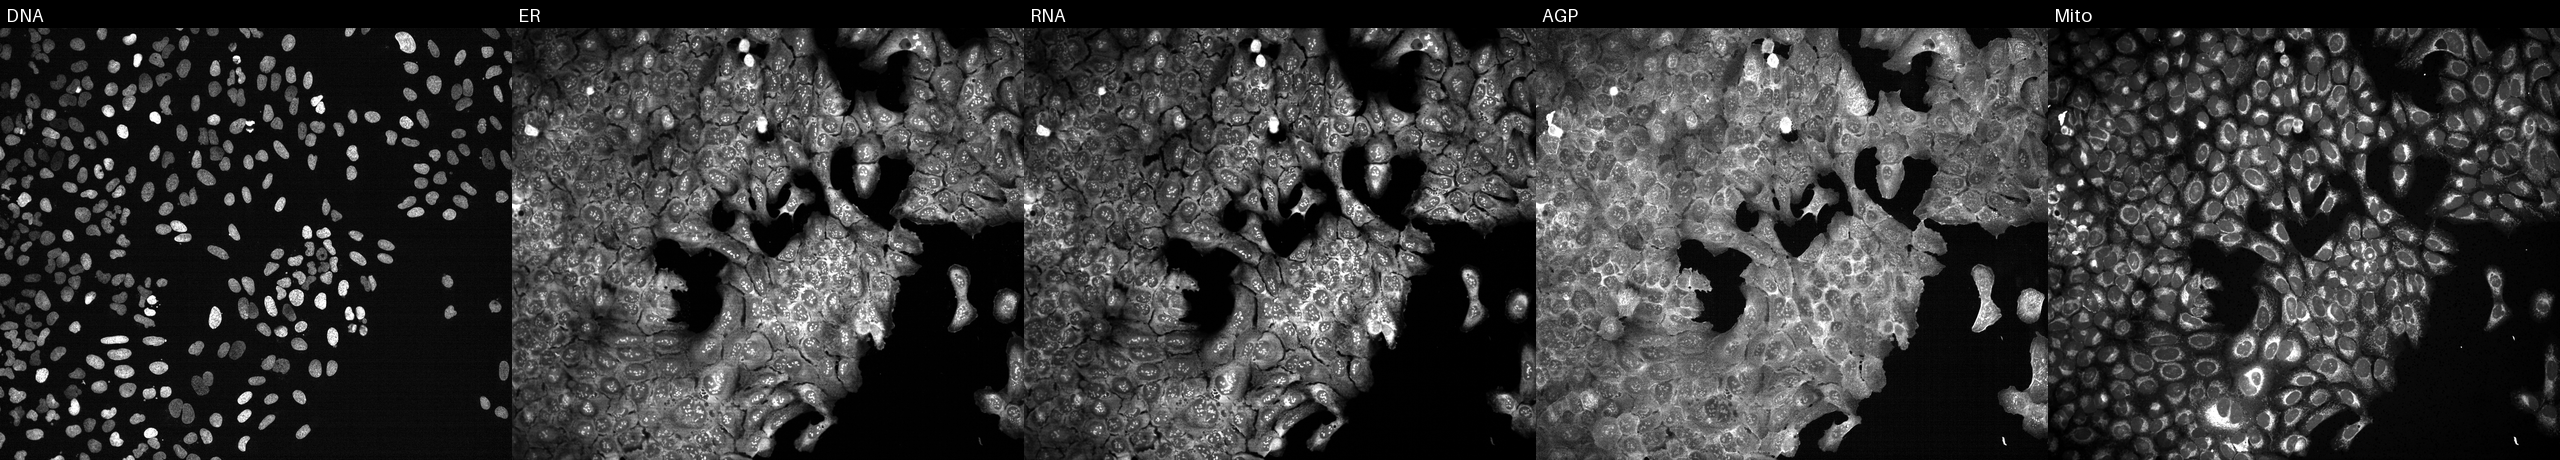
U2OS cells, Cell Painting assay, CRISPR-edited to disrupt POLR3A. Channels (left→right): DNA (nuclei); ER (endoplasmic reticulum); RNA (nucleoli and cytoplasmic RNA); AGP (actin cytoskeleton, Golgi, and plasma membrane); Mito (mitochondria). Each panel is percentile-stretched 16-bit fluorescence.